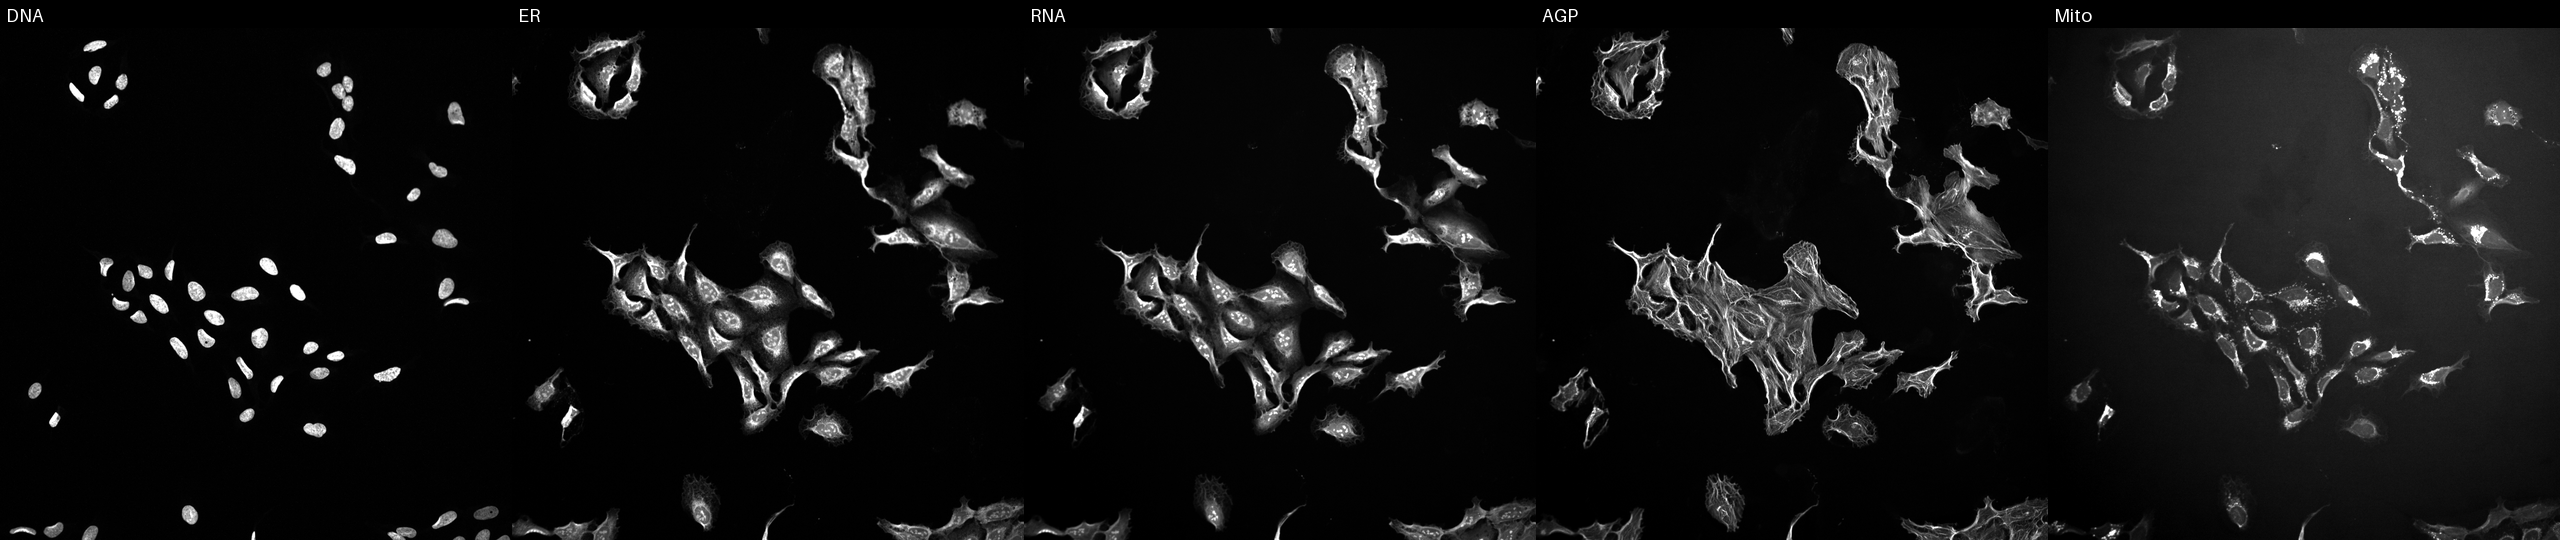
High-content fluorescence microscopy (Cell Painting). Cell line: U2OS. Perturbation: perturbed with a small-molecule compound (InChIKey MAASHDQFQDDECQ-UHFFFAOYSA-N). From left to right: DNA (nuclei); ER (endoplasmic reticulum); RNA (nucleoli and cytoplasmic RNA); AGP (actin cytoskeleton, Golgi, and plasma membrane); Mito (mitochondria).